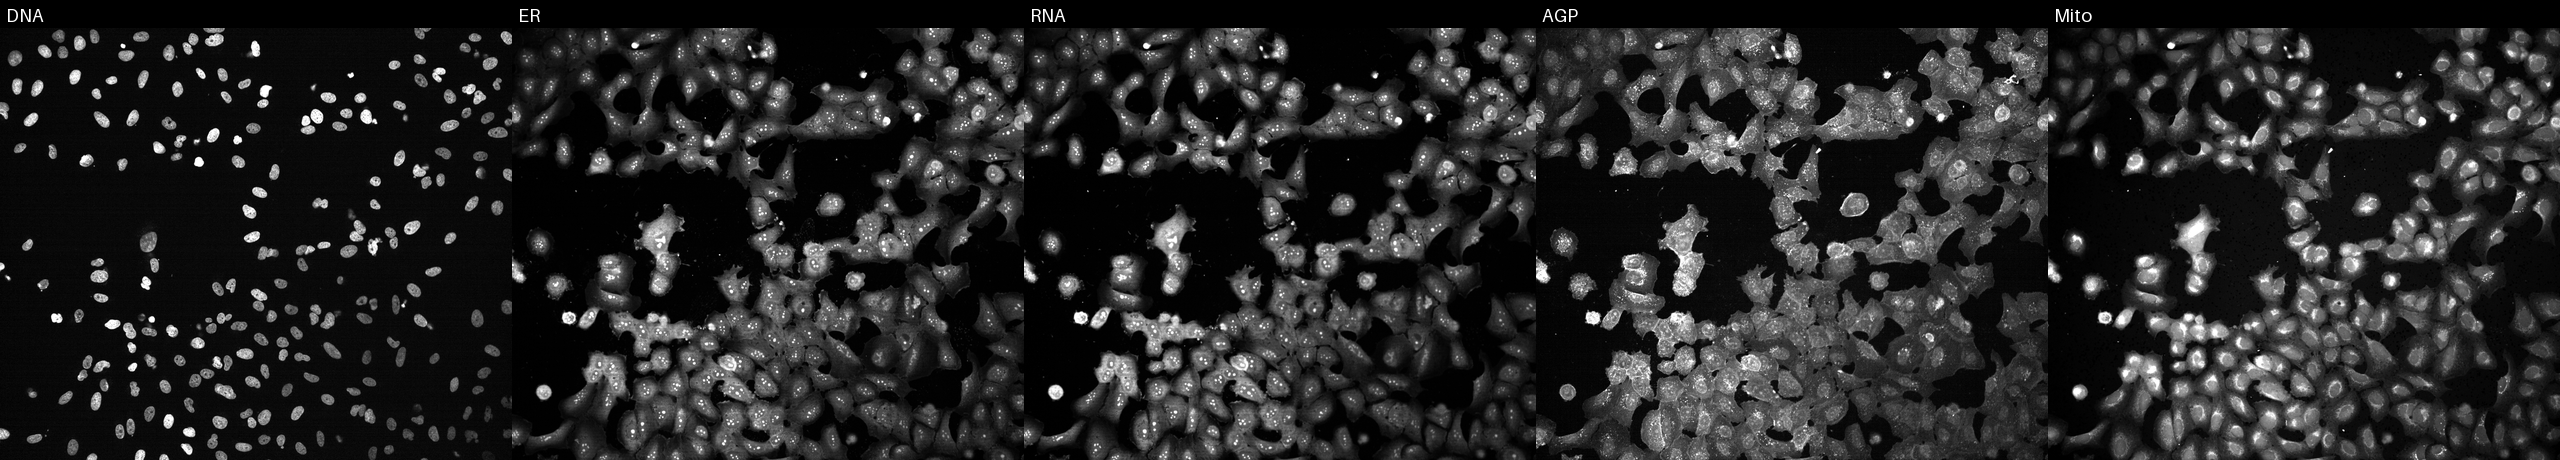
Five-channel Cell Painting image of U2OS cells following CRISPR knockout of CCT2. From left to right: DNA, ER, RNA, AGP, and Mito. Source 13, plate CP-CC9-R1-01, well F20.